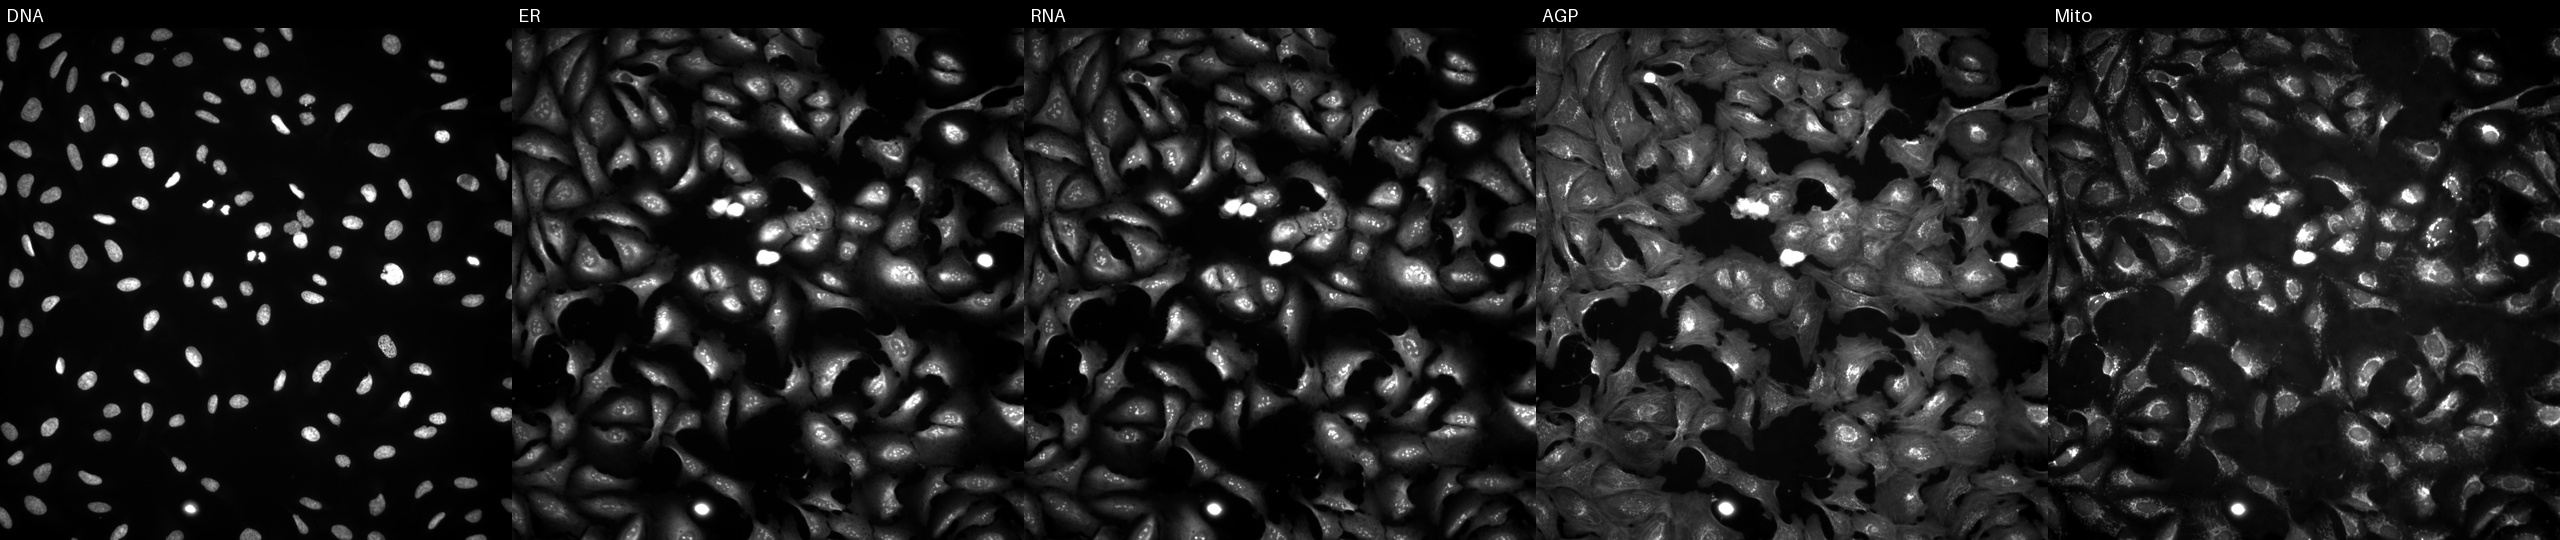
JUMP Cell Painting — ORF plate. U2OS cells transduced with an ORF construct for MUCL1 (JUMP id JCP2022_908818). Panels show, left to right, DNA, ER, RNA, AGP, and Mito.